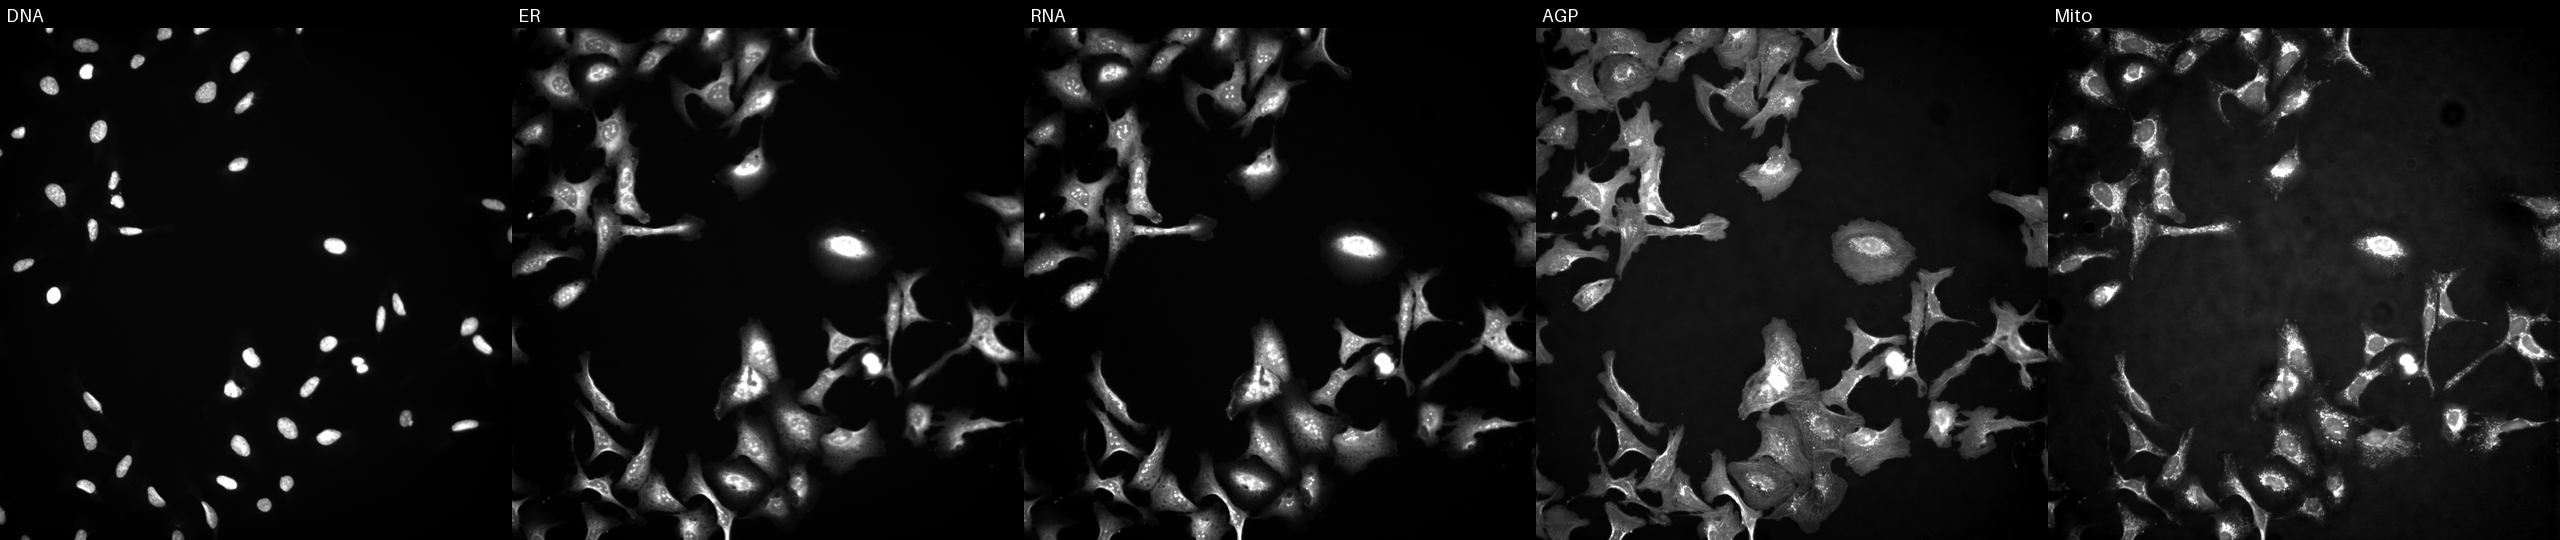
This image strip shows the five Cell Painting channels for a single field of U2OS cells transduced with an ORF construct for ACVR1C. From left to right: Hoechst 33342, concanavalin A, SYTO 14, phalloidin and WGA, MitoTracker. Source 4, plate BR00123945, well C21.